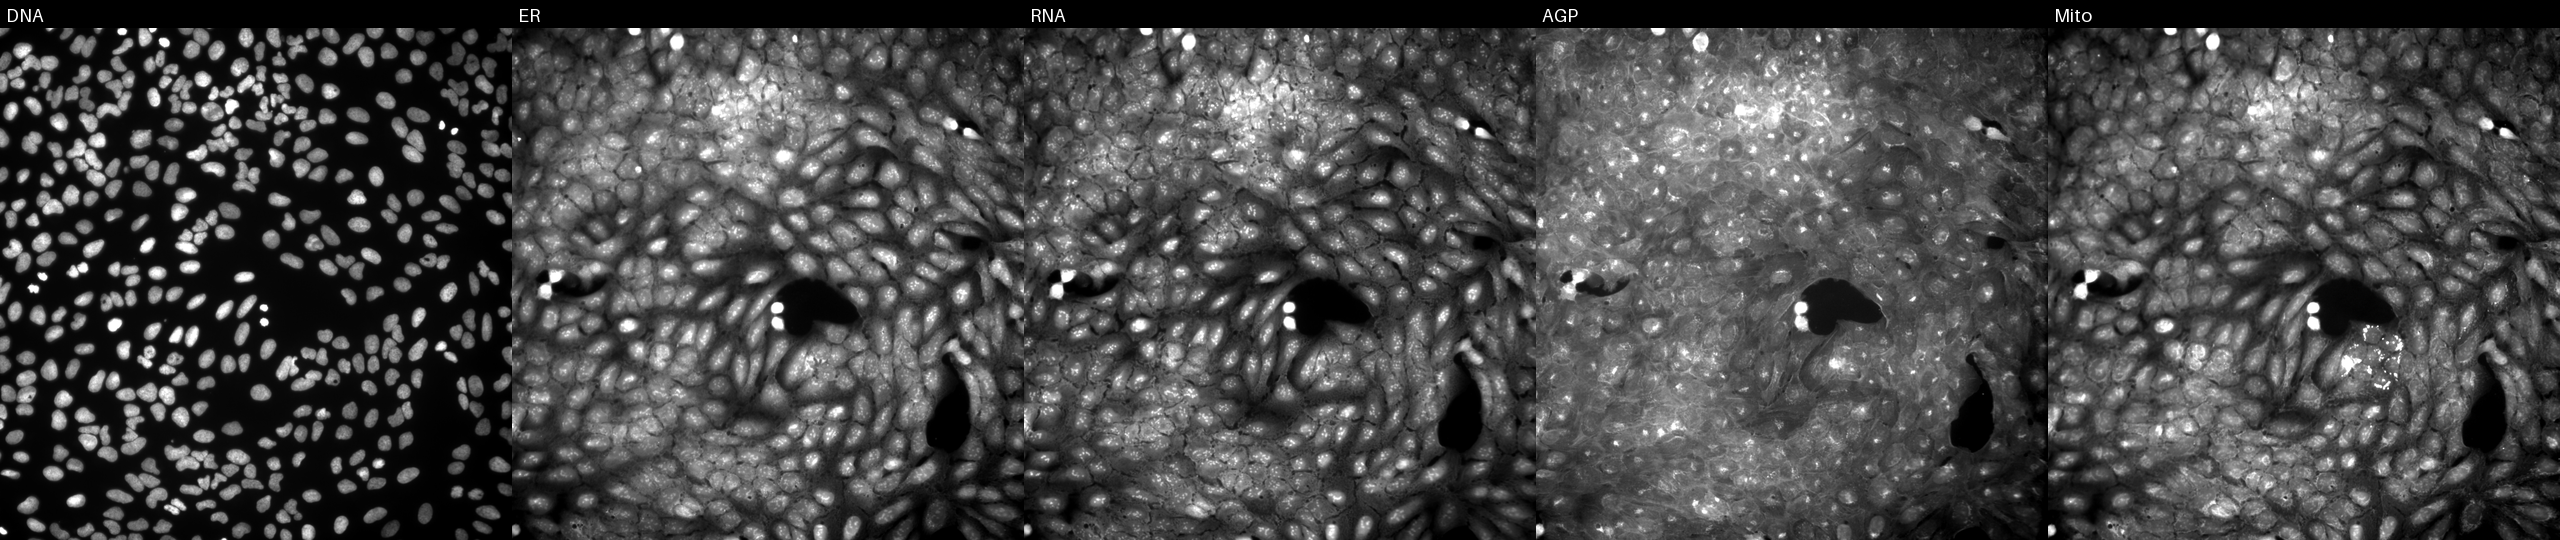
High-content fluorescence microscopy (Cell Painting). Cell line: U2OS. Perturbation: treated with a small-molecule compound (InChIKey LRNREMGFJGZAAJ-UHFFFAOYSA-N). Panels show, left to right, DNA, ER, RNA, AGP, and Mito.